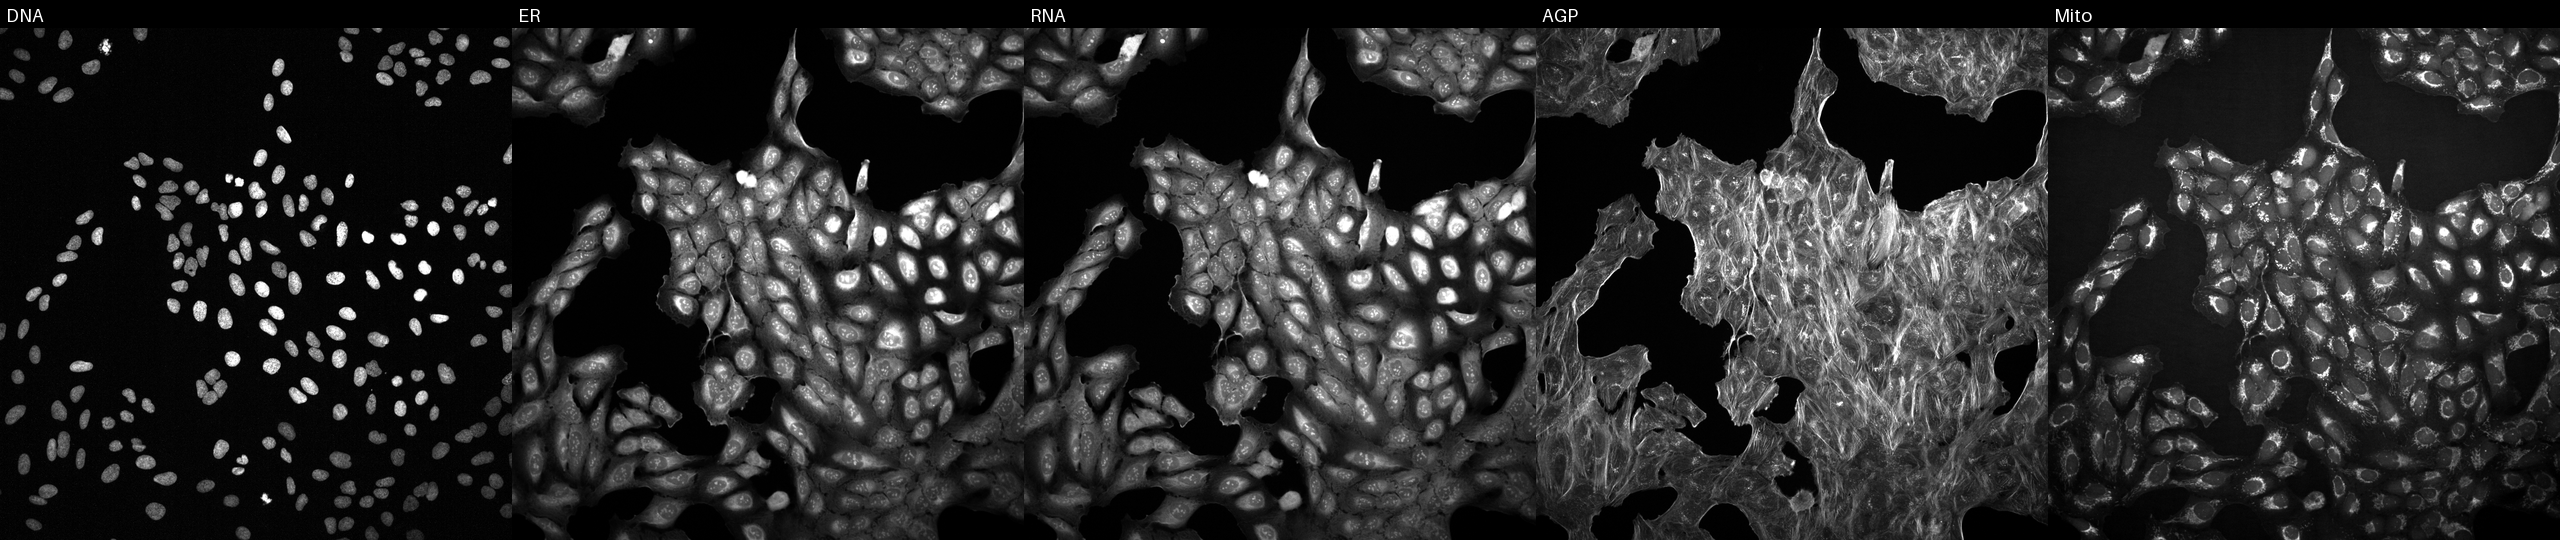
JUMP Cell Painting — COMPOUND plate. U2OS cells with an unidentified perturbation (not annotated in JUMP metadata). Panels show, left to right, DNA (nuclei); ER (endoplasmic reticulum); RNA (nucleoli and cytoplasmic RNA); AGP (actin cytoskeleton, Golgi, and plasma membrane); Mito (mitochondria). Source 2, plate 1053601756, well N08.